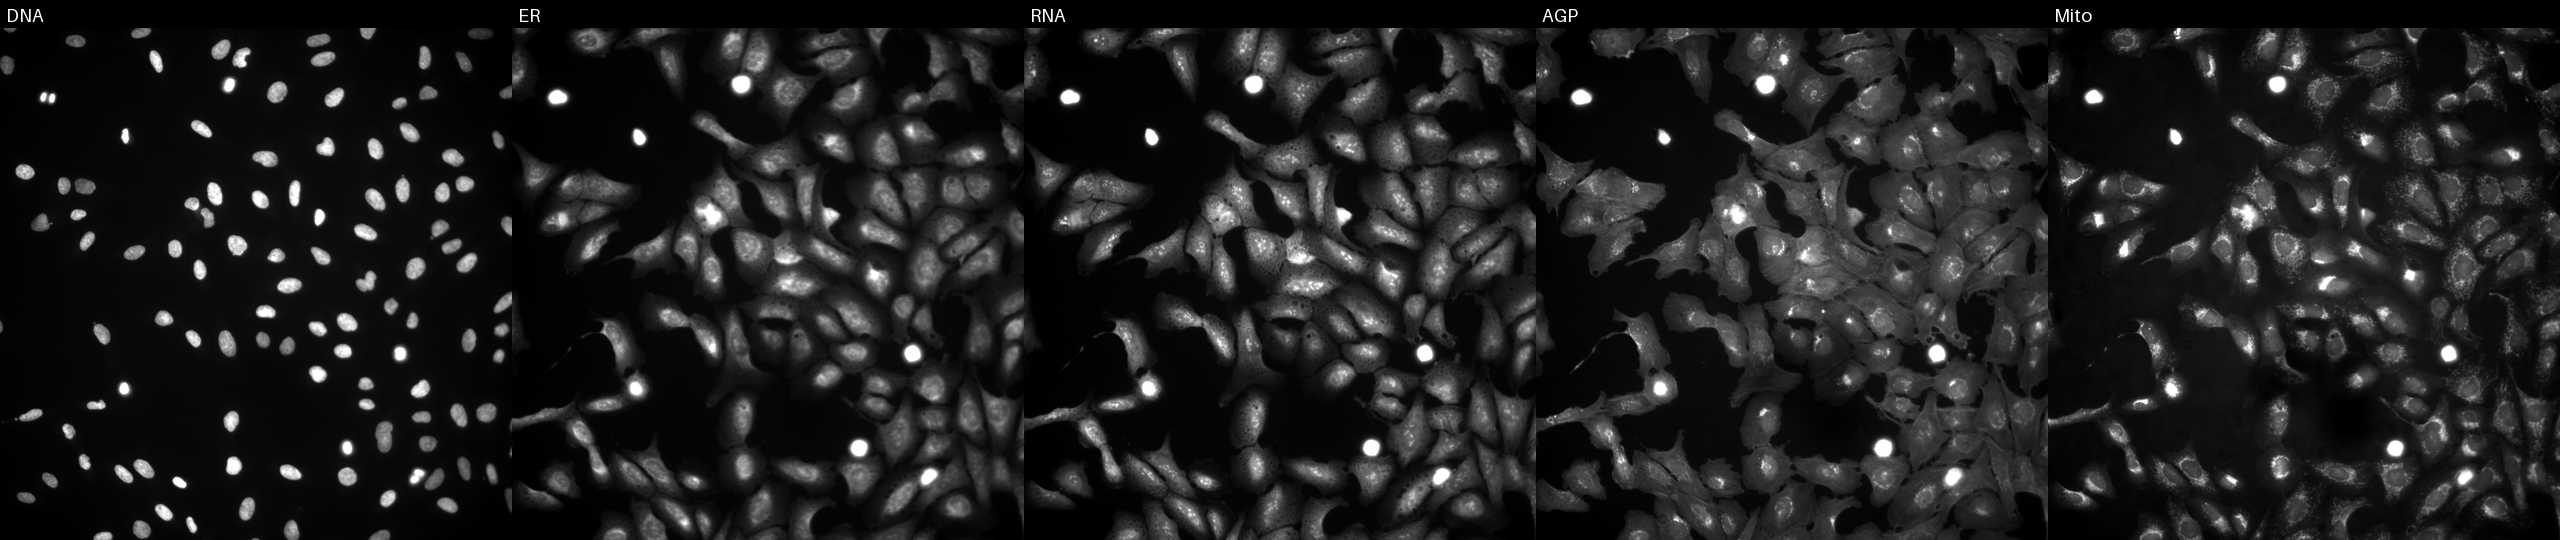
JUMP Cell Painting — ORF plate. U2OS cells transduced with an ORF construct for FUNDC2. From left to right: DNA, ER, RNA, AGP, and Mito.